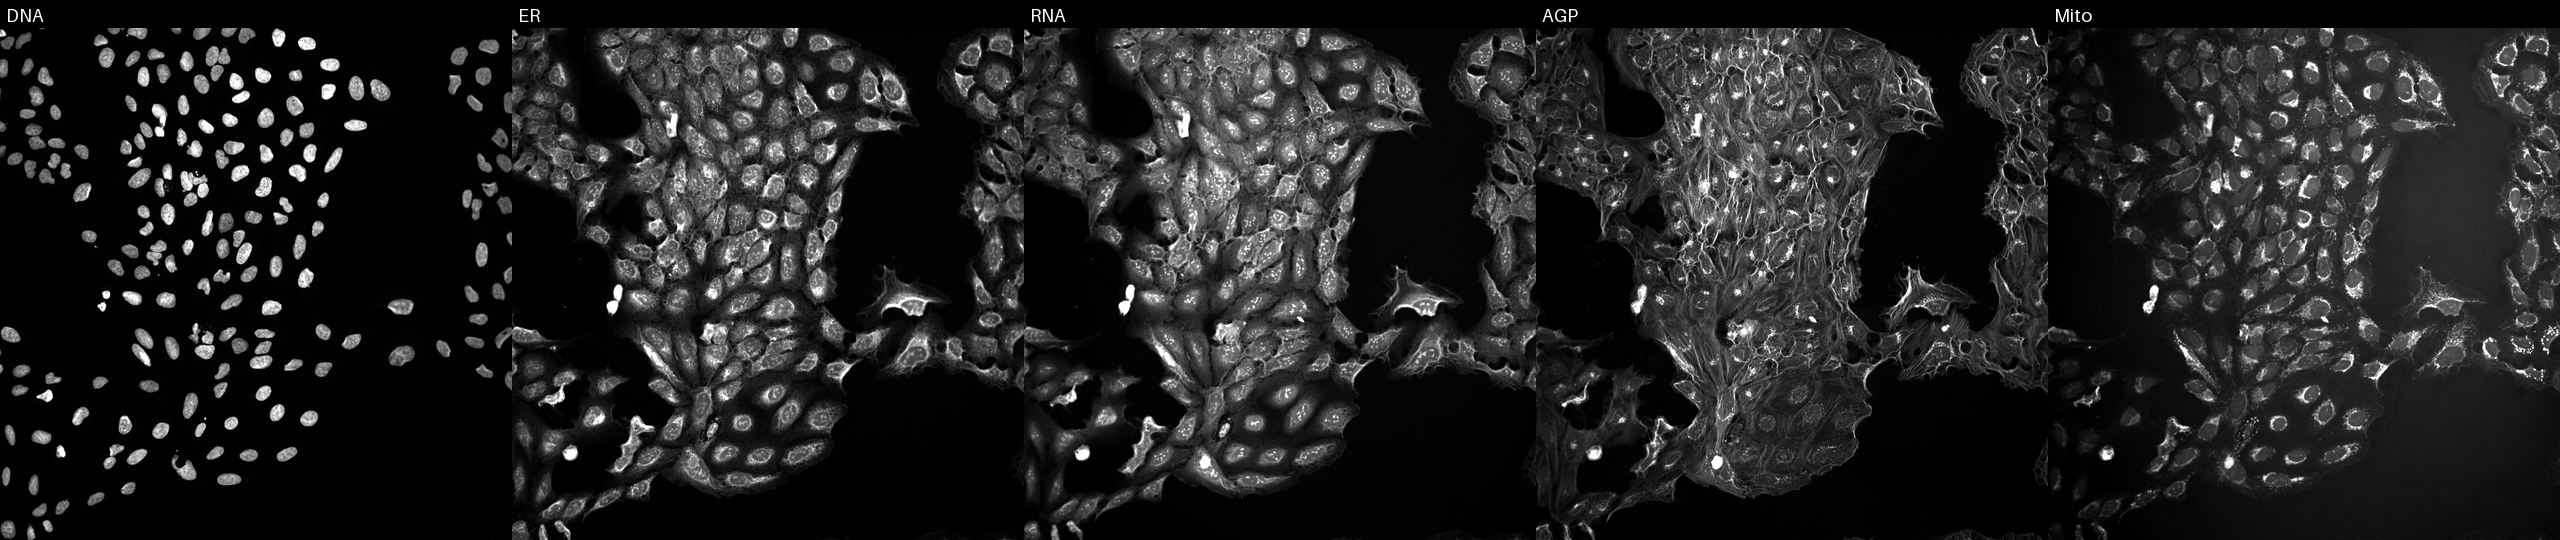
High-content fluorescence microscopy (Cell Painting). Cell line: U2OS. Perturbation: in an empty control well (no perturbation). From left to right: Hoechst 33342, concanavalin A, SYTO 14, phalloidin and WGA, MitoTracker.